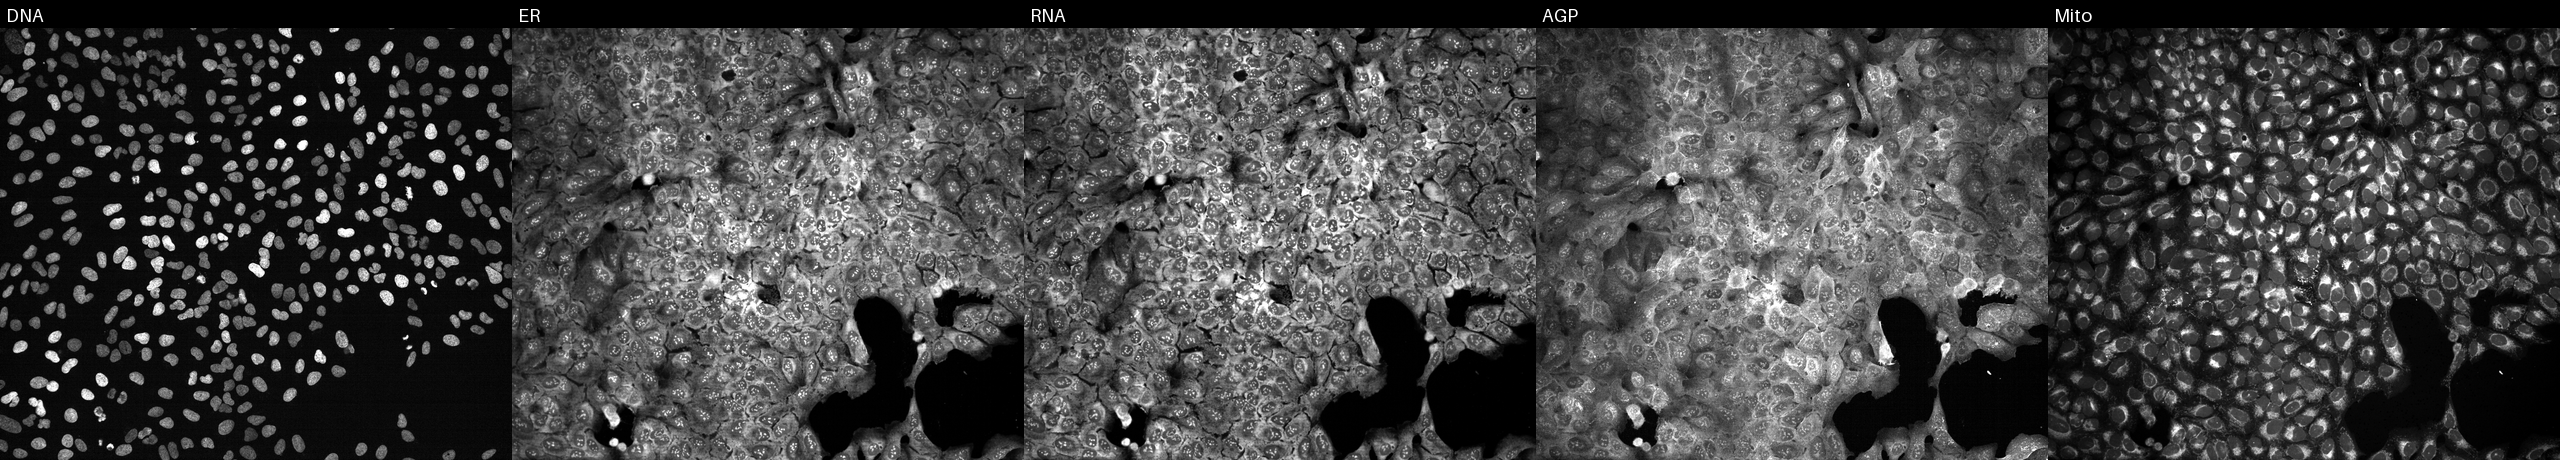
U2OS cells, Cell Painting assay, following CRISPR knockout of UBASH3B. The five panels, left to right, show DNA, ER, RNA, AGP, and Mito. Each panel is percentile-stretched 16-bit fluorescence. Source 13, plate CP-CC9-R4-03, well L19.